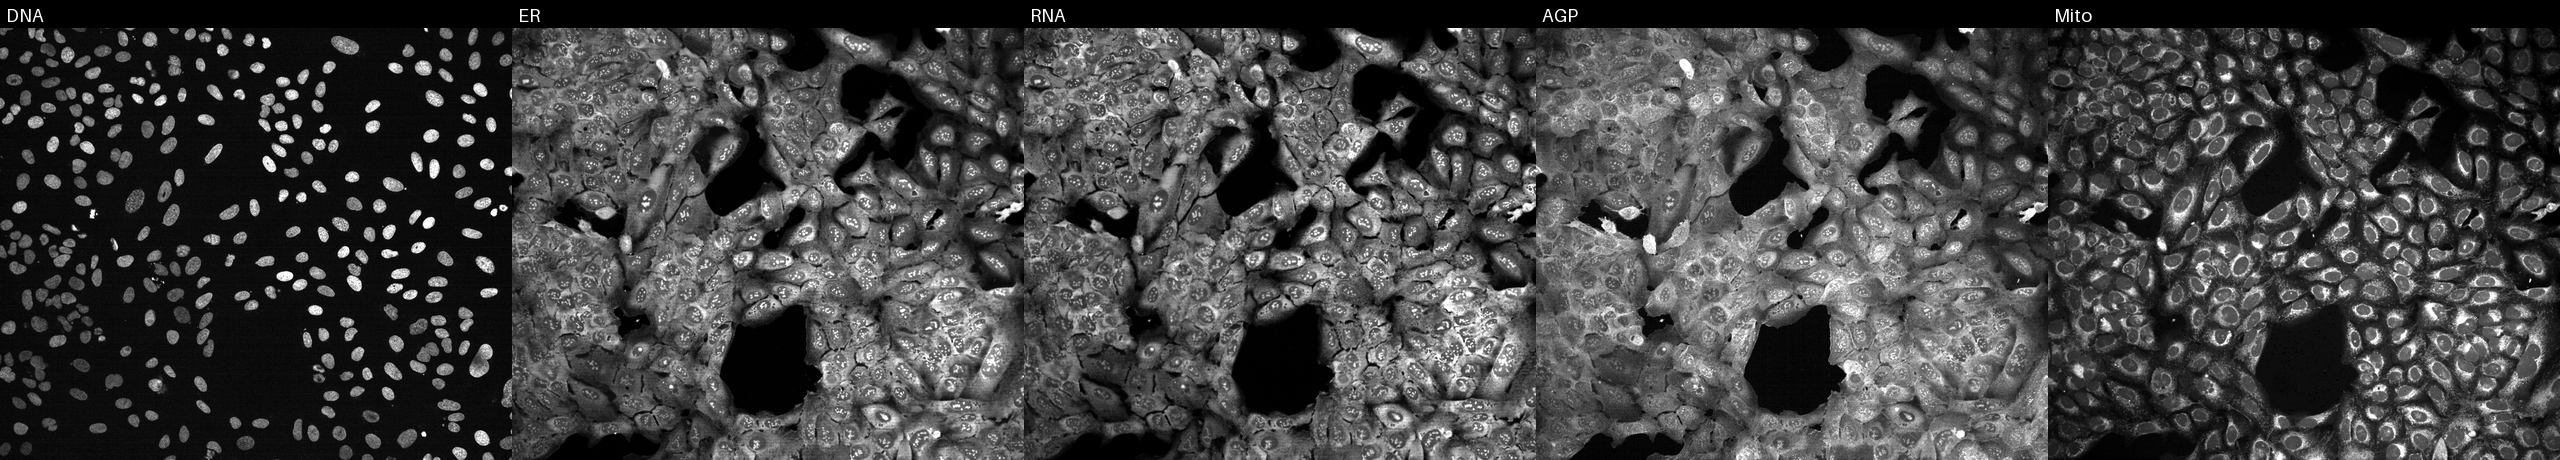
This image strip shows the five Cell Painting channels for a single field of U2OS cells with ANGPTL7 knocked out by CRISPR (JUMP id JCP2022_800459). The five panels, left to right, show DNA, ER, RNA, AGP, and Mito.